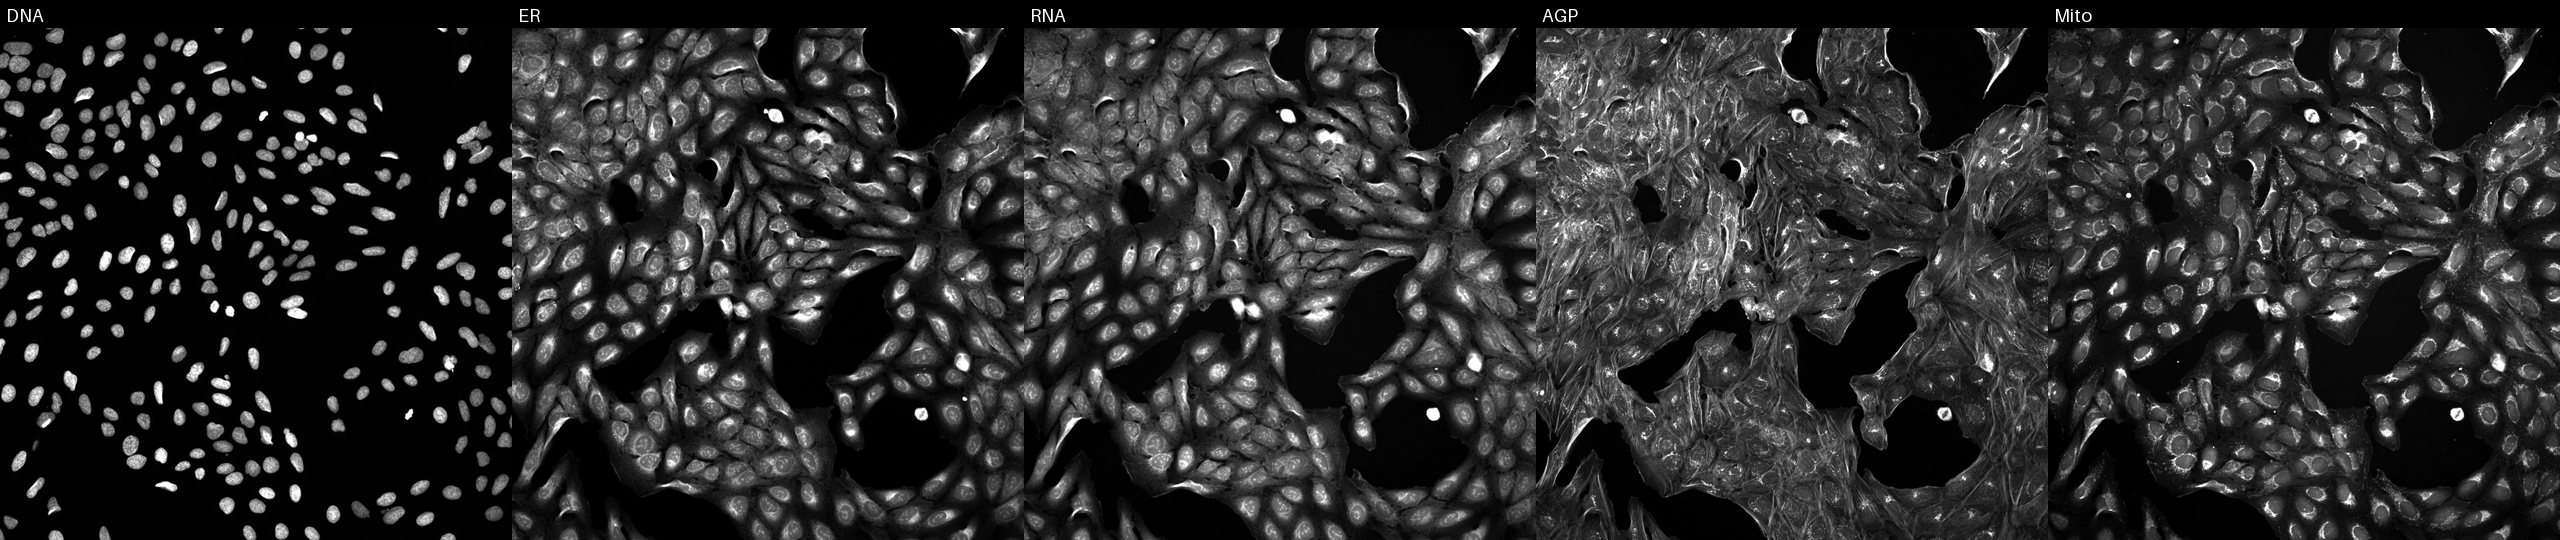
Five-channel Cell Painting image of U2OS cells treated with DMSO vehicle only (negative control). From left to right: Hoechst 33342, concanavalin A, SYTO 14, phalloidin and WGA, MitoTracker.